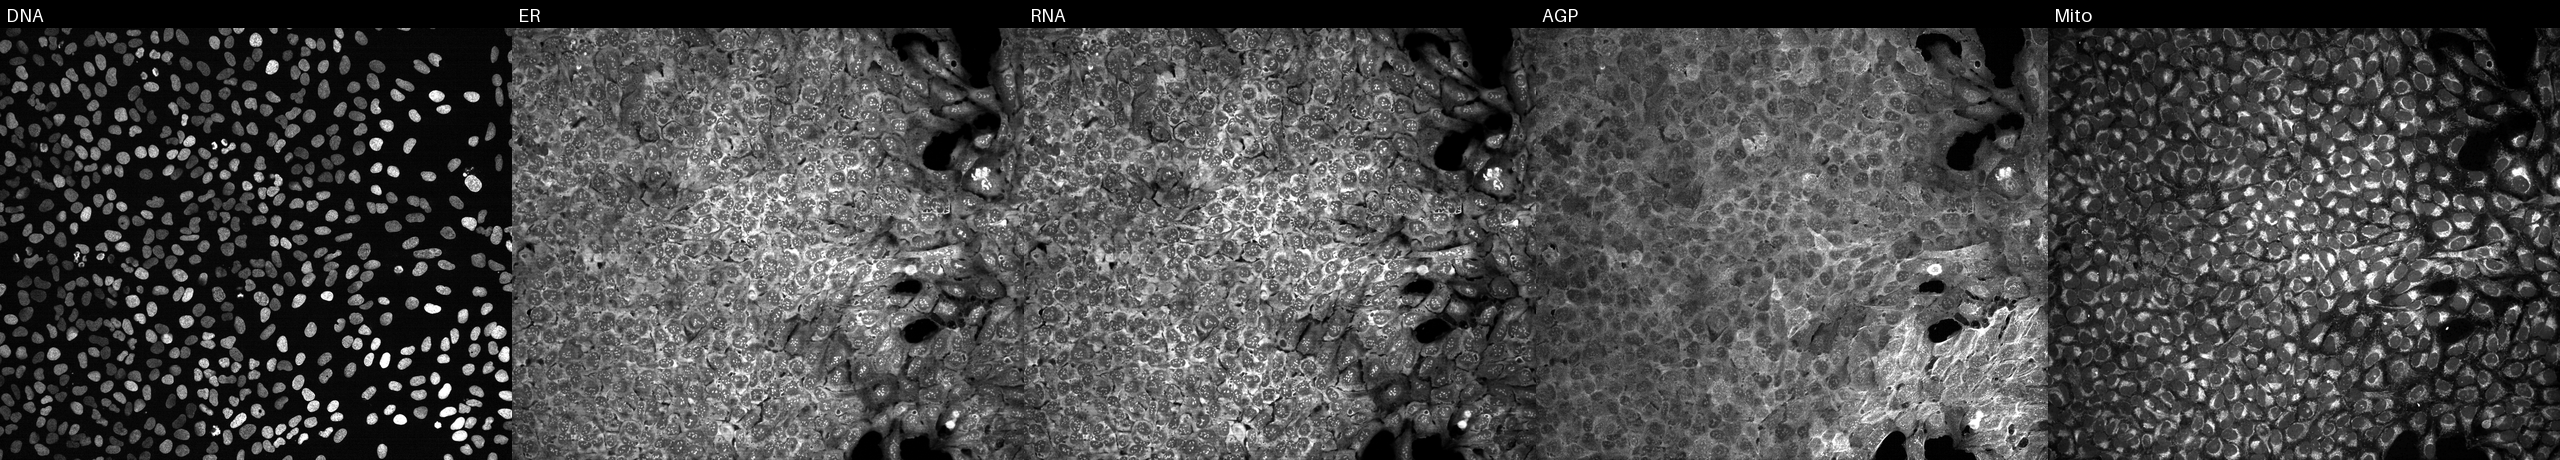
JUMP Cell Painting — CRISPR plate. U2OS cells exposed to the positive-control compound dexamethasone. Channels (left→right): DNA, ER, RNA, AGP, and Mito.